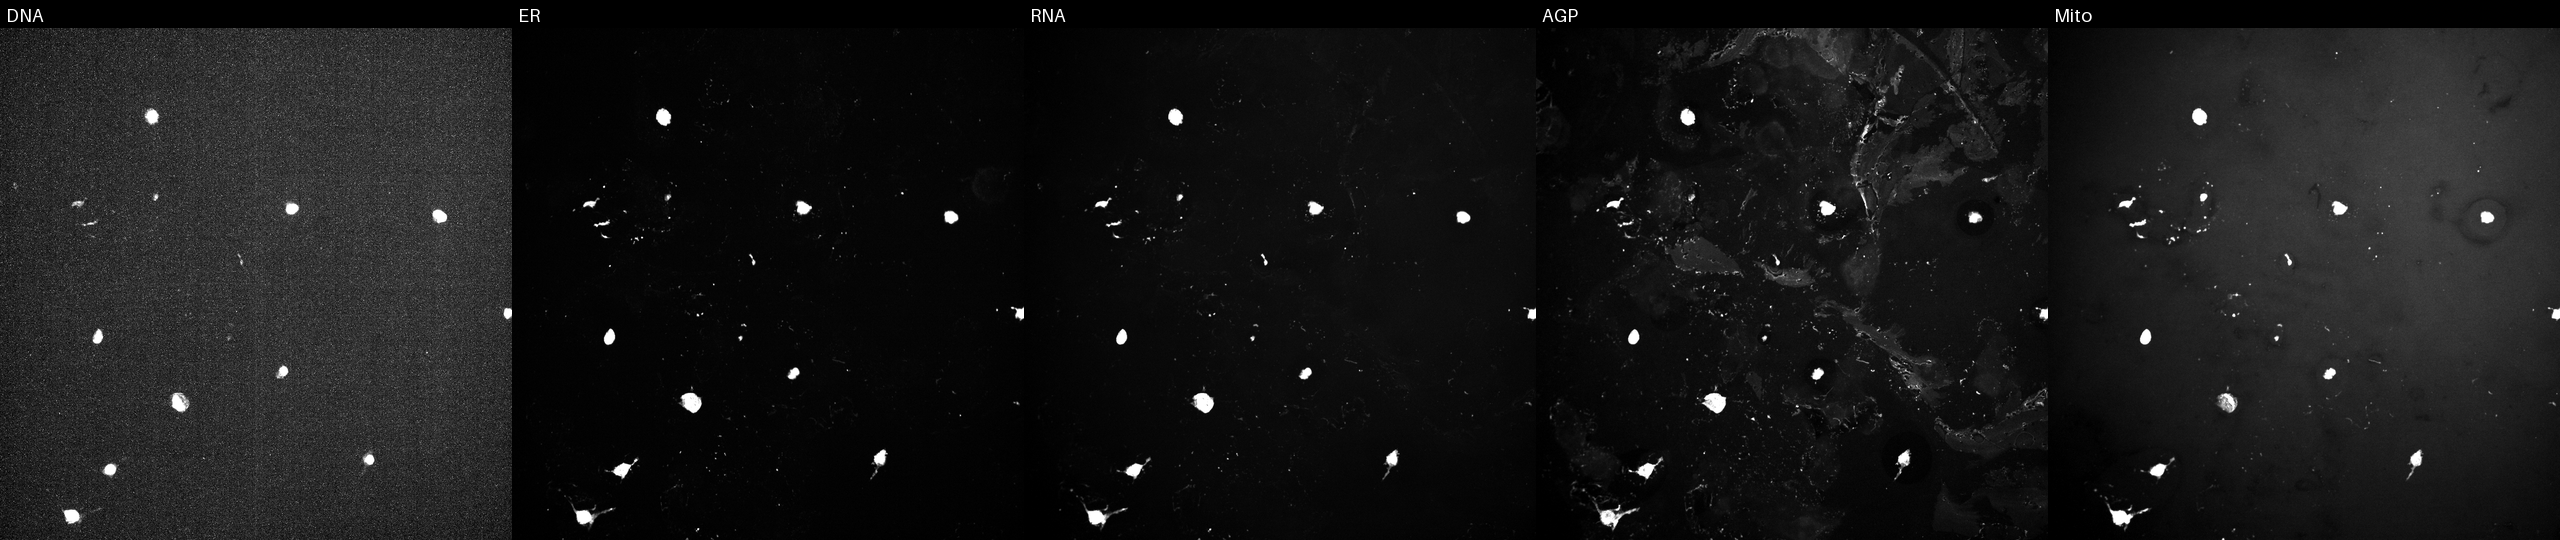
JUMP Cell Painting — TARGET2 plate. U2OS cells perturbed with a small-molecule compound (InChIKey XUZQTIZWMHMWOC-UHFFFAOYSA-N) [SMILES: CC(=O)C(NC(=O)c1cccc(-c2ccccc2)n1)C(O)NC(CC(C)C)B(O)O] (JUMP id JCP2022_106219). The five panels, left to right, show DNA, ER, RNA, AGP, and Mito.